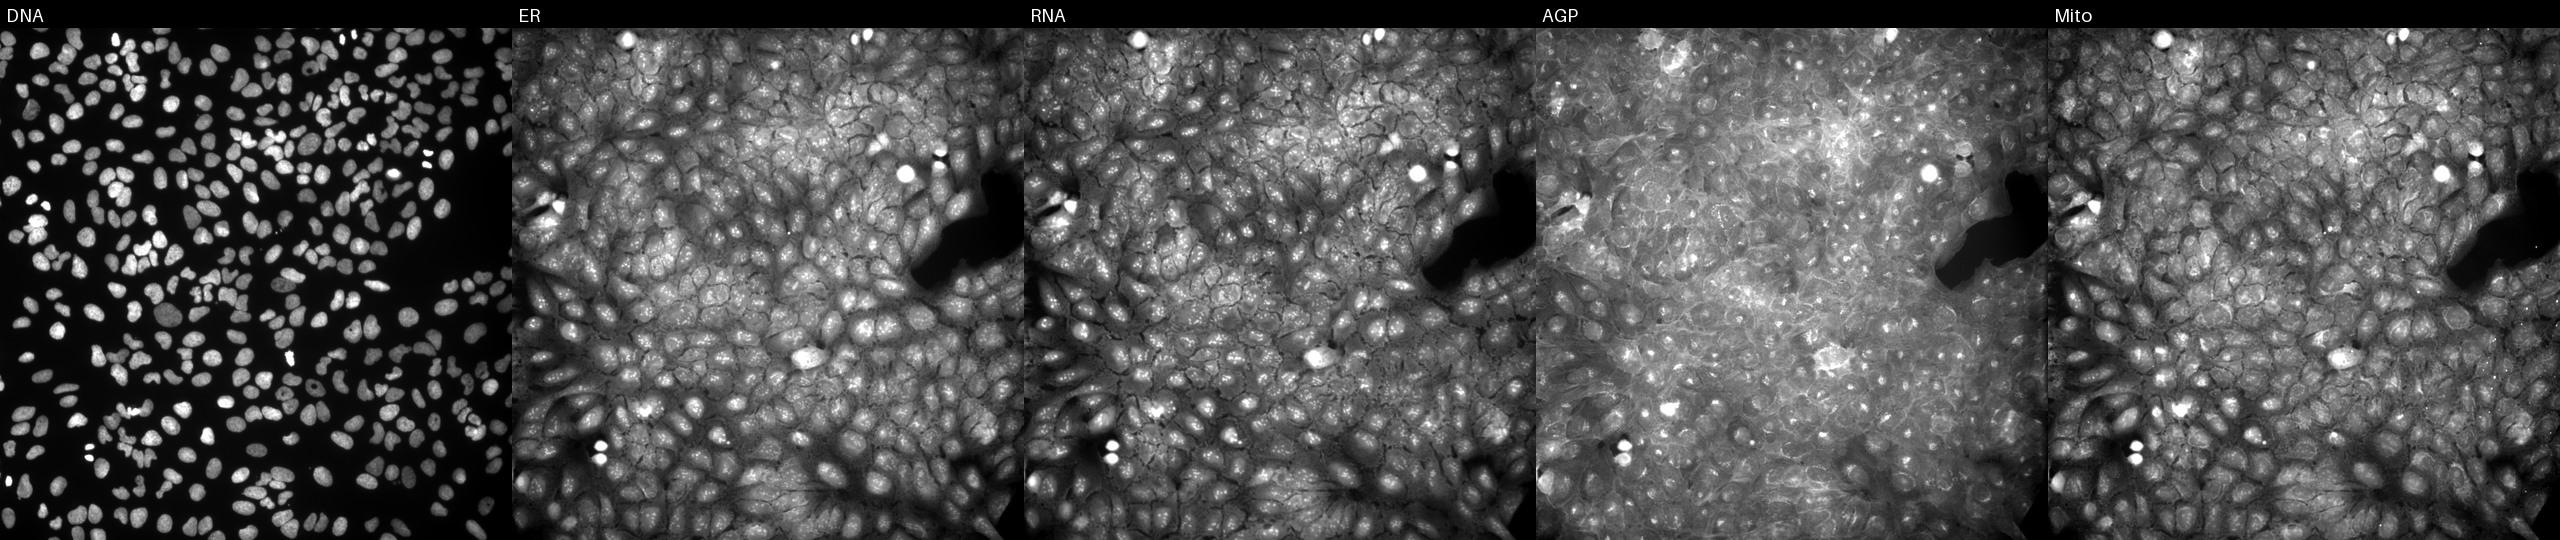
JUMP Cell Painting — COMPOUND plate. U2OS cells perturbed with a small-molecule compound. Panels show, left to right, DNA, ER, RNA, AGP, and Mito.